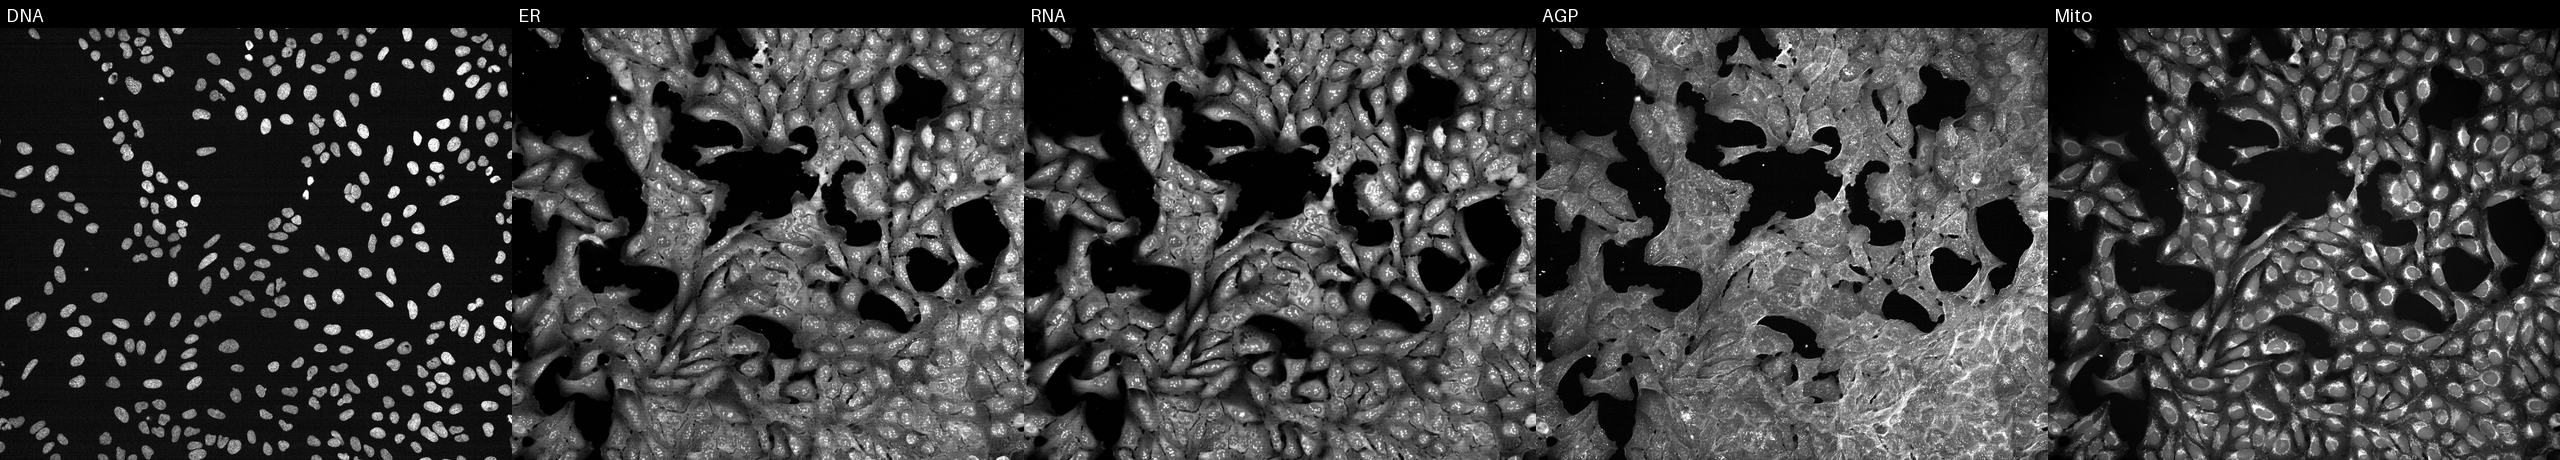
From left to right: DNA, ER, RNA, AGP, and Mito. U2OS osteosarcoma cells treated with a small-molecule compound (InChIKey QIHBWVVVRYYYRO-UHFFFAOYSA-N) [SMILES: CC(NC(=O)CCc1nc(=O)c2ccccc2[nH]1)c1ccccc1]. Cell Painting assay, JUMP-CP dataset.